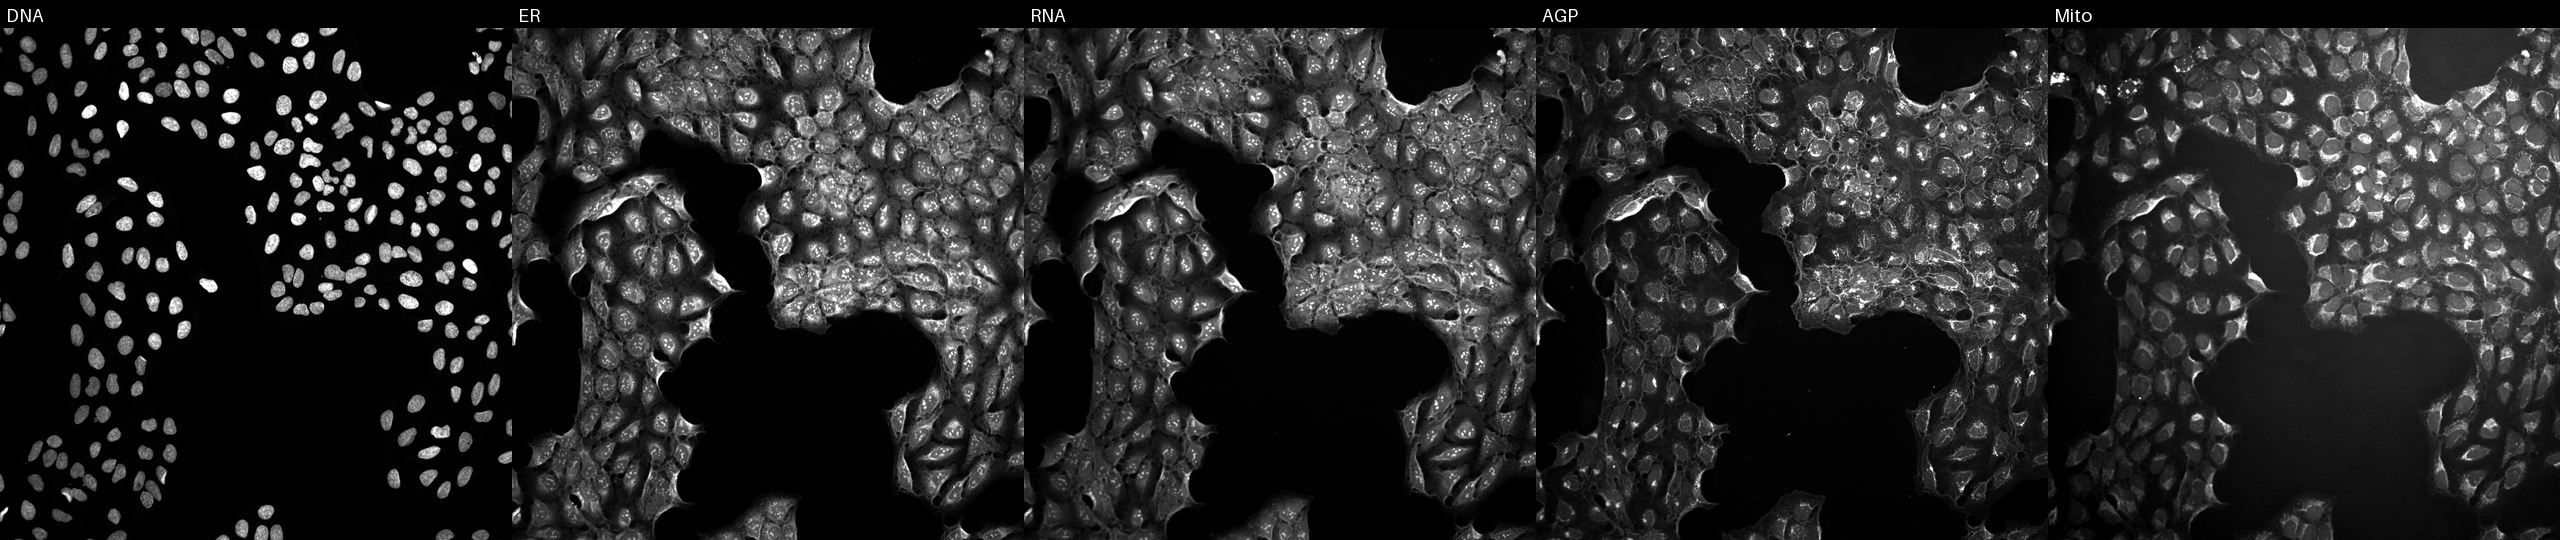
Five-channel Cell Painting image of U2OS cells treated with a small-molecule compound (InChIKey LNFZRMDSZJCZTG-UHFFFAOYSA-N) [SMILES: Cc1ccc(NC(=O)Nc2cc(C(F)(F)F)ccc2F)cc1Nc1ccc2c(c1)=NC(=O)C=2Cc1ccc[nH]1] (JUMP id JCP2022_050516). Channels (left→right): DNA, ER, RNA, AGP, and Mito. Source 10, plate Dest210803-153958, well P23.